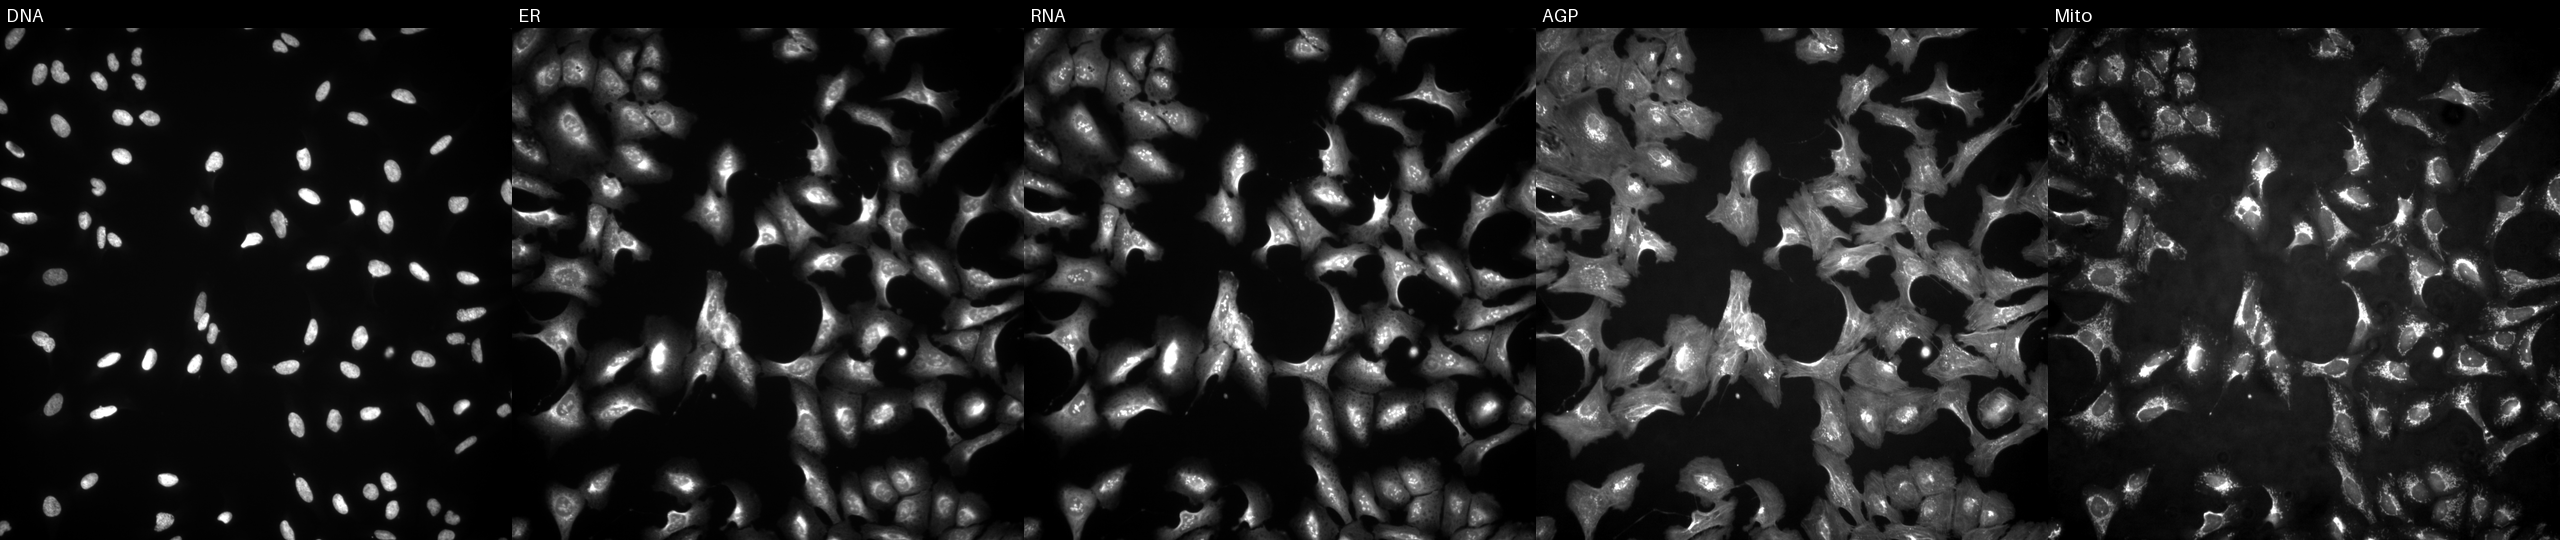
This image strip shows the five Cell Painting channels for a single field of U2OS cells overexpressing NF2 via ORF transduction (JUMP id JCP2022_910248). The five panels, left to right, show DNA, ER, RNA, AGP, and Mito. Source 4, plate BR00123509, well G24.